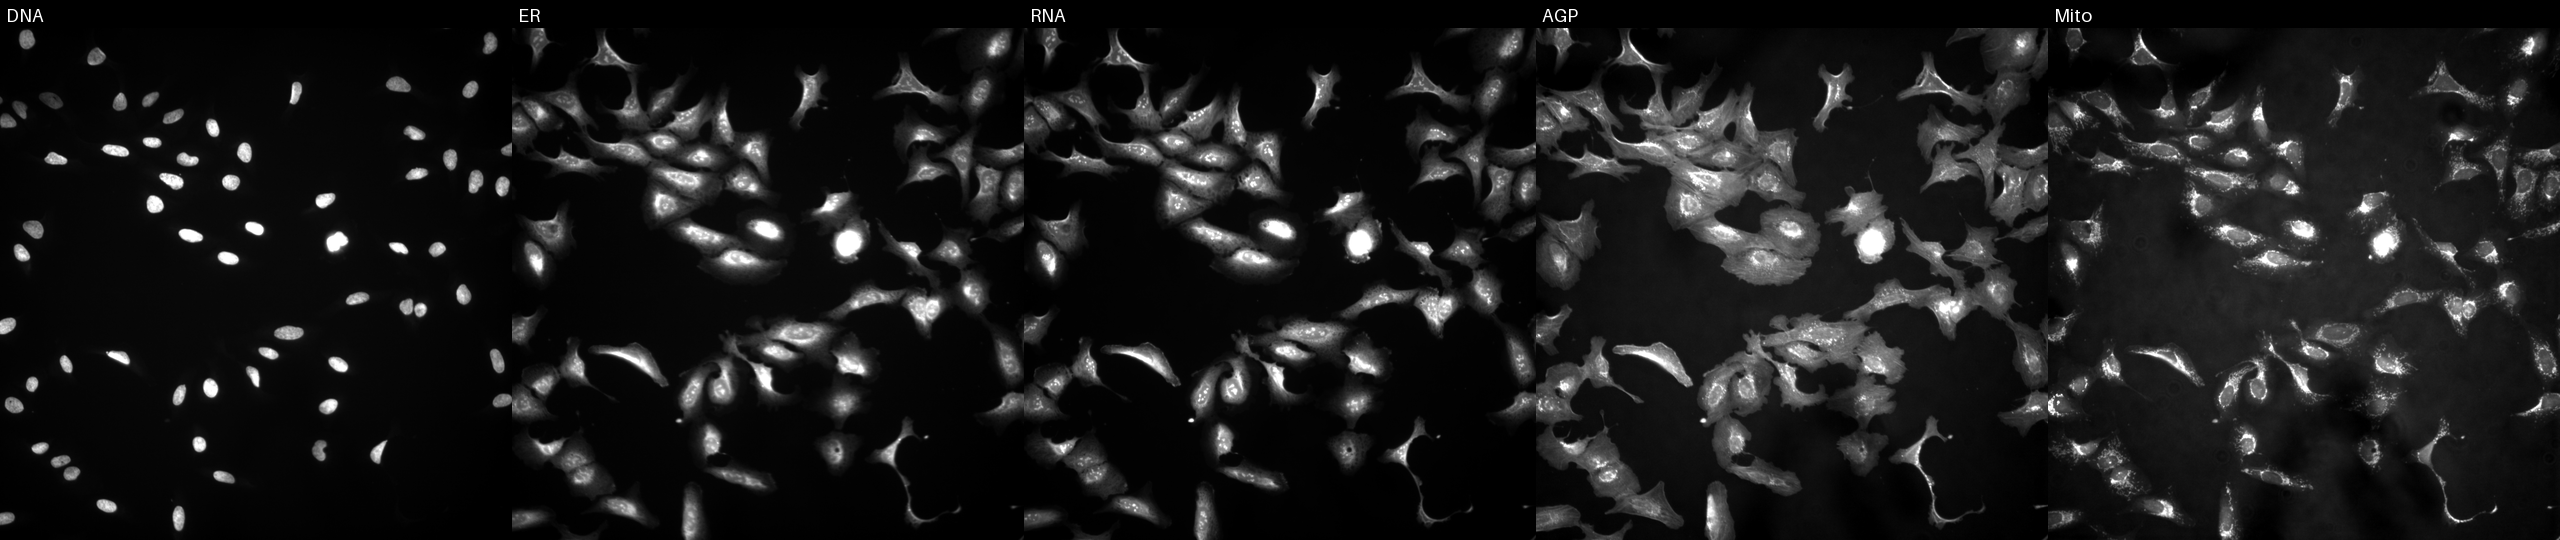
This image strip shows the five Cell Painting channels for a single field of U2OS cells with SYDE1 overexpressed (ORF) (JUMP id JCP2022_912035). From left to right: DNA (nuclei); ER (endoplasmic reticulum); RNA (nucleoli and cytoplasmic RNA); AGP (actin cytoskeleton, Golgi, and plasma membrane); Mito (mitochondria). Source 4, plate BR00121543, well O08.